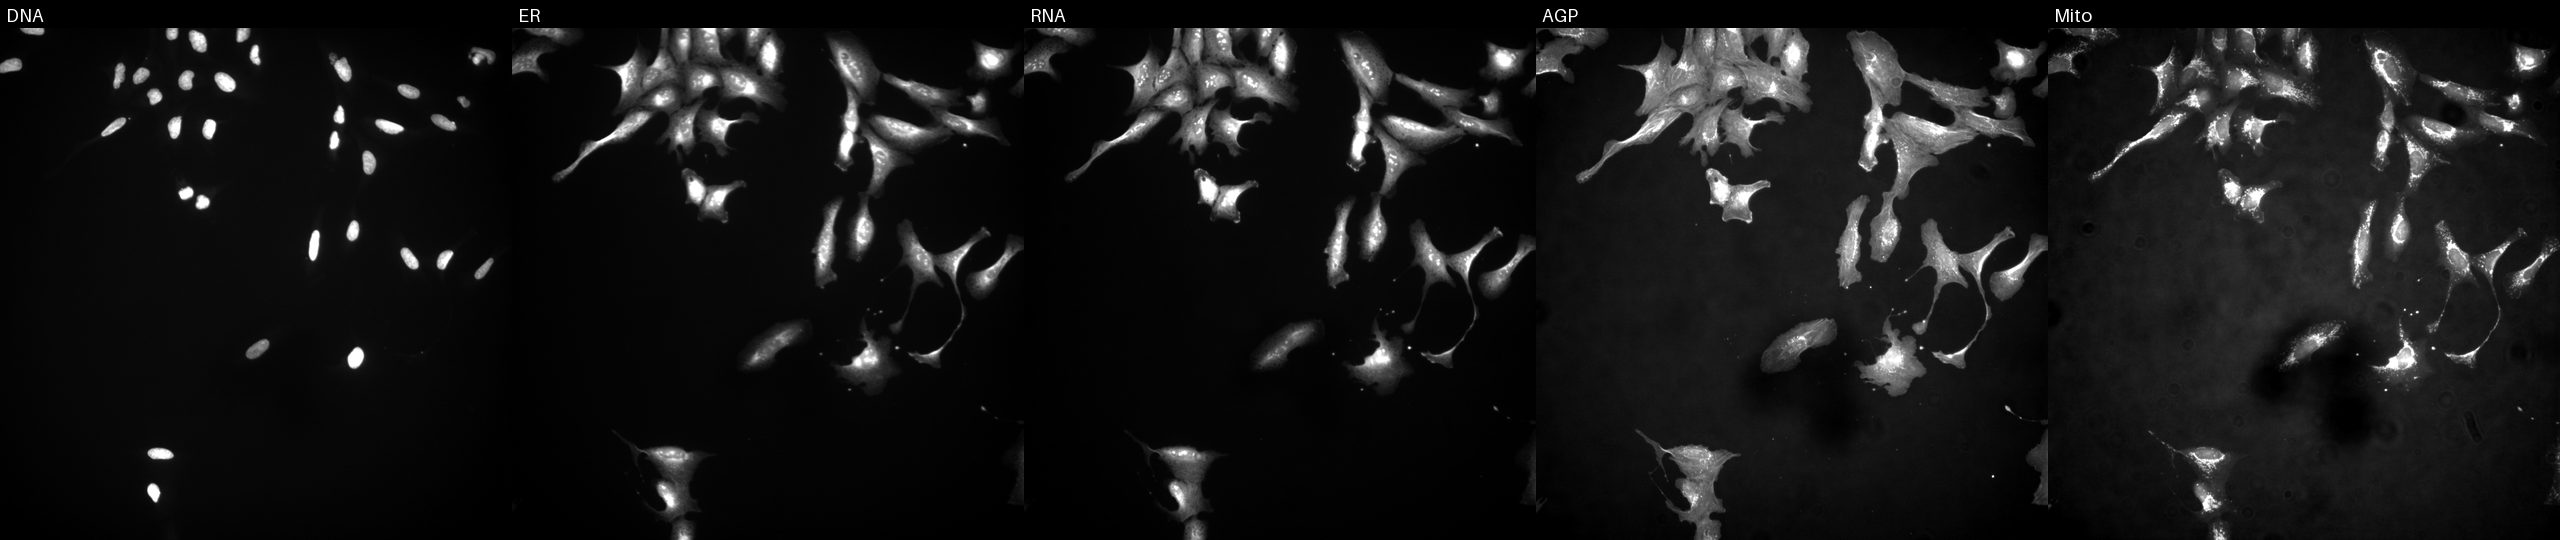
From left to right: DNA (nuclei); ER (endoplasmic reticulum); RNA (nucleoli and cytoplasmic RNA); AGP (actin cytoskeleton, Golgi, and plasma membrane); Mito (mitochondria). U2OS osteosarcoma cells transduced with an ORF construct for MPP5 (JUMP id JCP2022_903700). Cell Painting assay, JUMP-CP dataset.